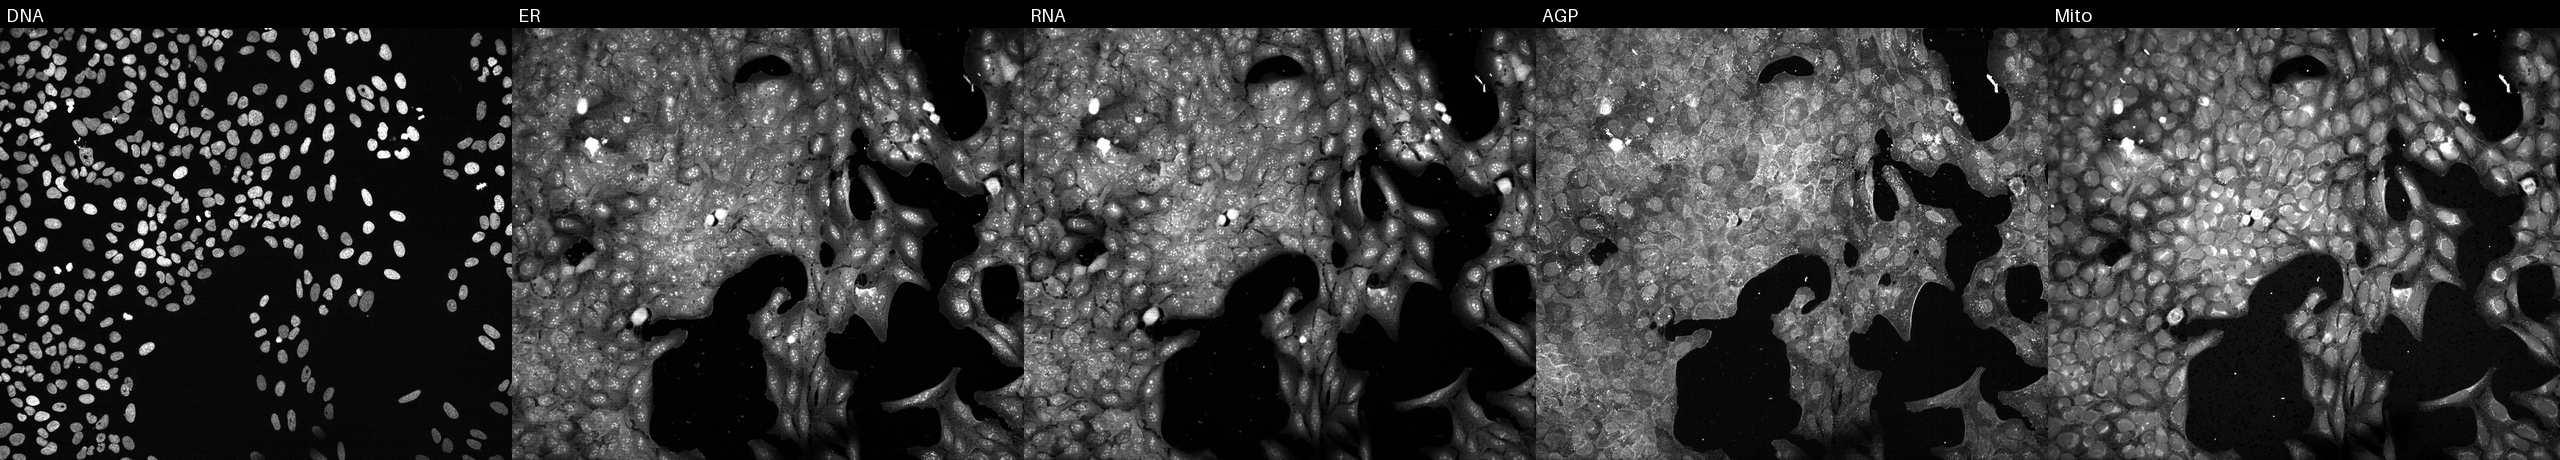
This image strip shows the five Cell Painting channels for a single field of U2OS cells exposed to the positive-control compound dexamethasone (JUMP id JCP2022_025848). Panels show, left to right, DNA, ER, RNA, AGP, and Mito.